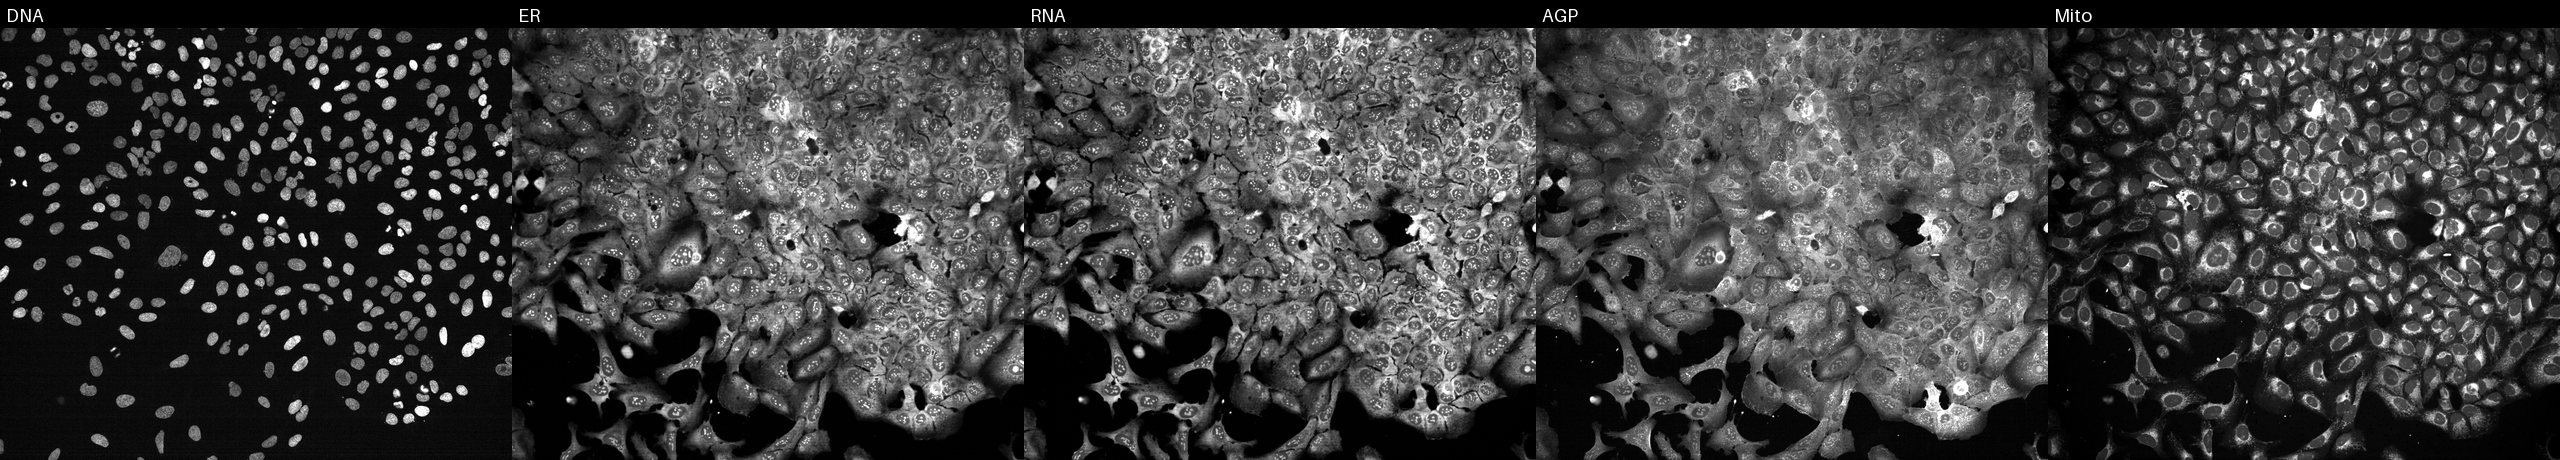
JUMP Cell Painting — CRISPR plate. U2OS cells with QSOX1 knocked out by CRISPR (JUMP id JCP2022_805737). Channels (left→right): Hoechst 33342, concanavalin A, SYTO 14, phalloidin and WGA, MitoTracker.